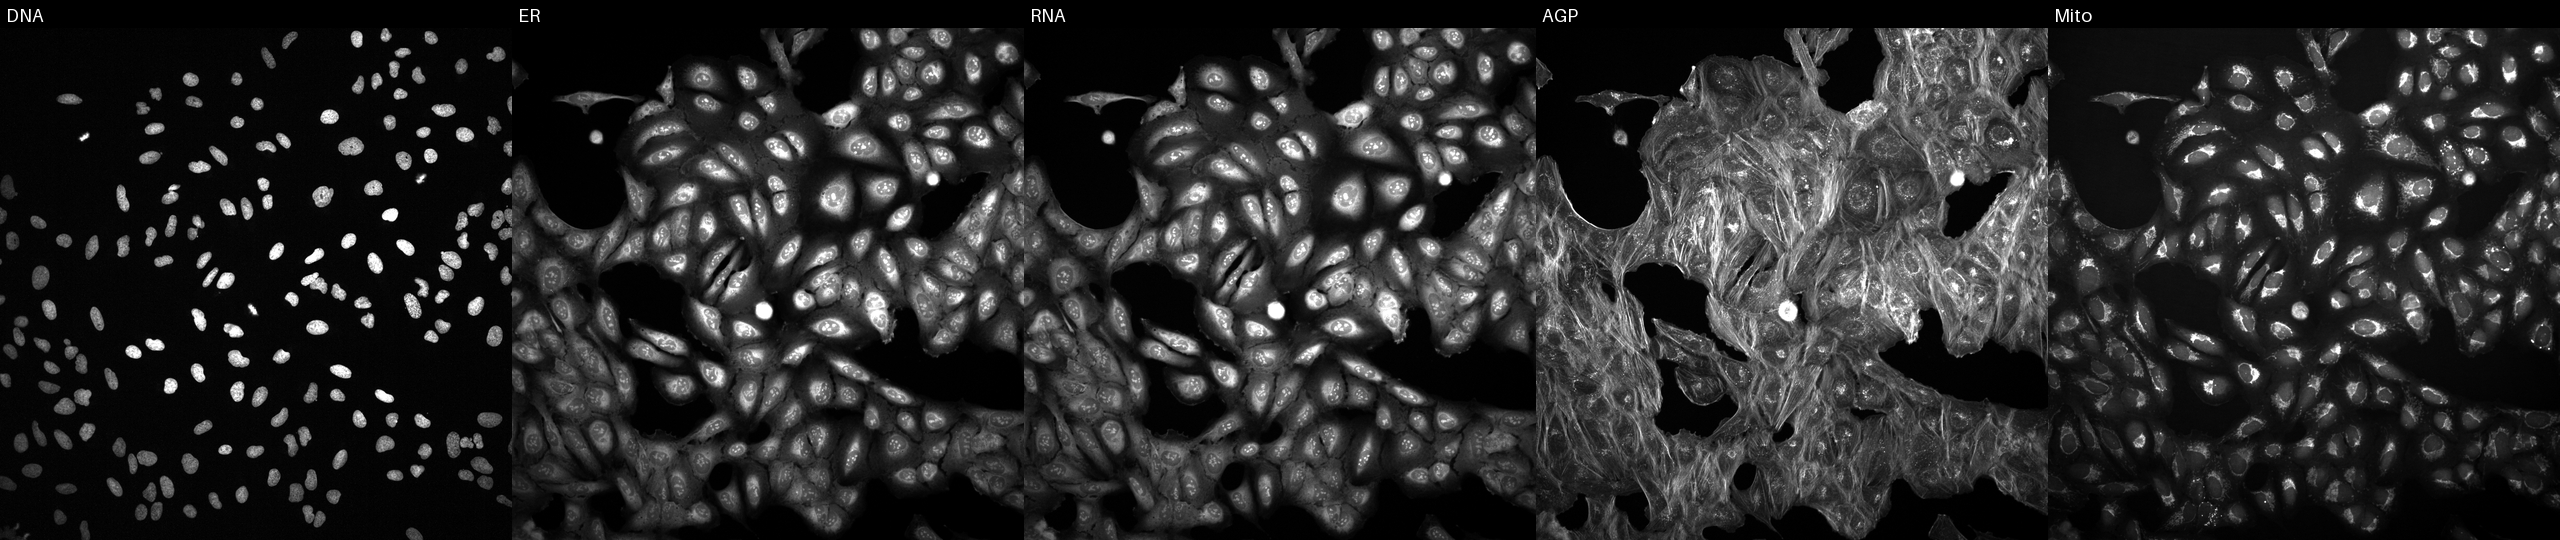
This image strip shows the five Cell Painting channels for a single field of U2OS cells exposed to a small-molecule compound (InChIKey QQGWEXFLMJGCAL-UHFFFAOYSA-N) (JUMP id JCP2022_075182). Panels show, left to right, DNA, ER, RNA, AGP, and Mito.